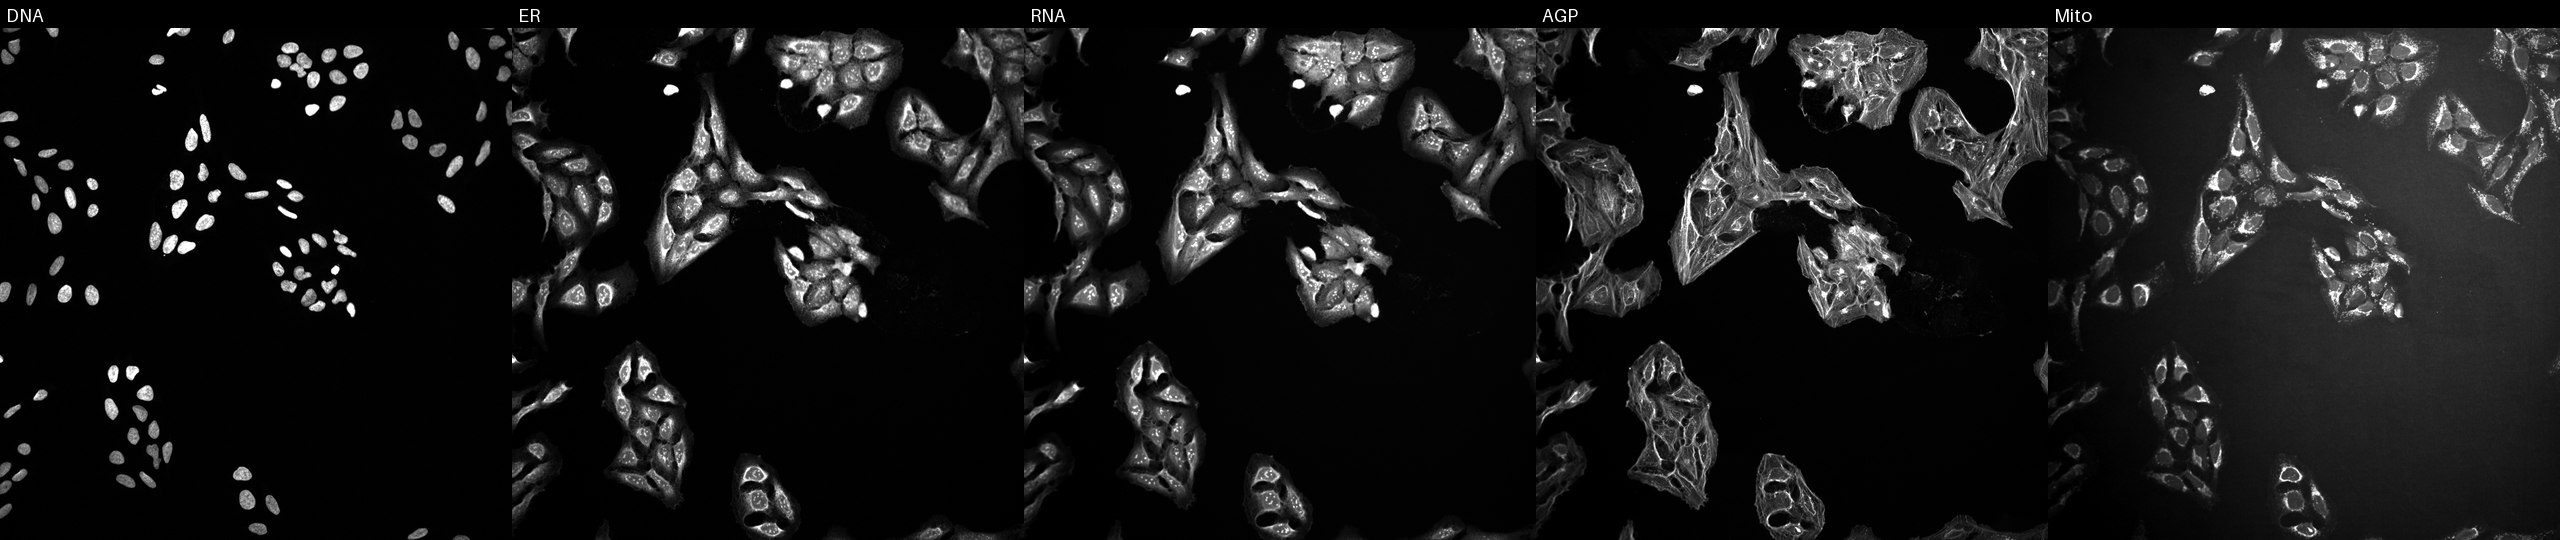
This image strip shows the five Cell Painting channels for a single field of U2OS cells perturbed with a small-molecule compound (JUMP id JCP2022_092464). From left to right: DNA (nuclei); ER (endoplasmic reticulum); RNA (nucleoli and cytoplasmic RNA); AGP (actin cytoskeleton, Golgi, and plasma membrane); Mito (mitochondria). Source 10, plate Dest210727-153003, well E21.